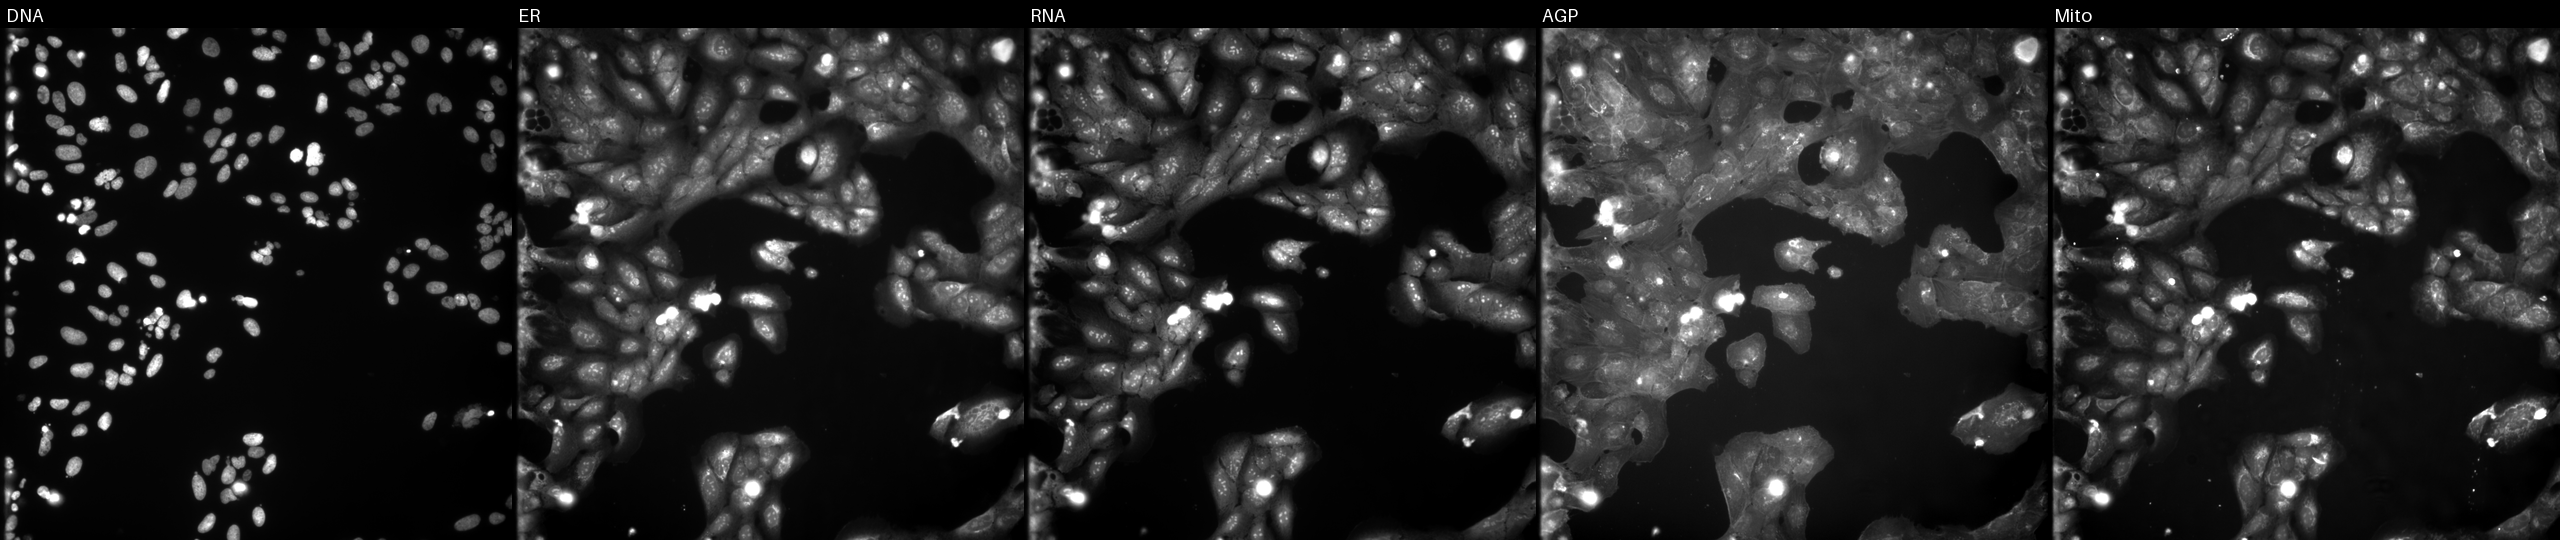
Five-channel Cell Painting image of U2OS cells exposed to a small-molecule compound (InChIKey CRLMTZFDPKAVSS-UHFFFAOYSA-N) (JUMP id JCP2022_012995). From left to right: DNA, ER, RNA, AGP, and Mito. Source 9, plate GR00003381, well F17.